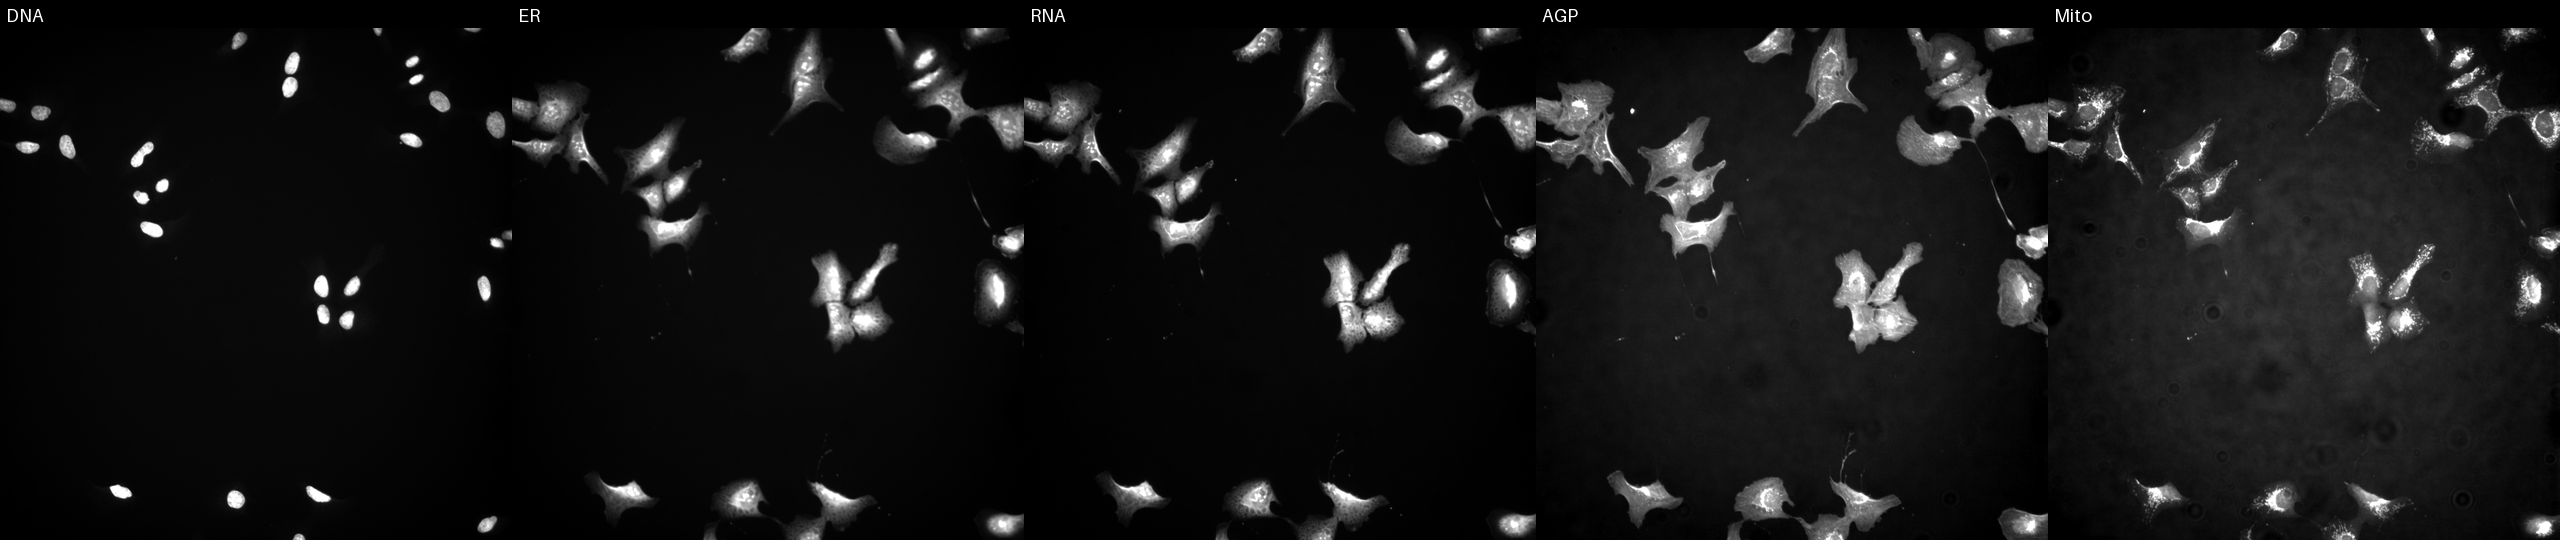
JUMP Cell Painting — ORF plate. U2OS cells expressing LUCIFERASE (ORF negative control). Panels show, left to right, DNA, ER, RNA, AGP, and Mito. Source 4, plate BR00117035, well M15.